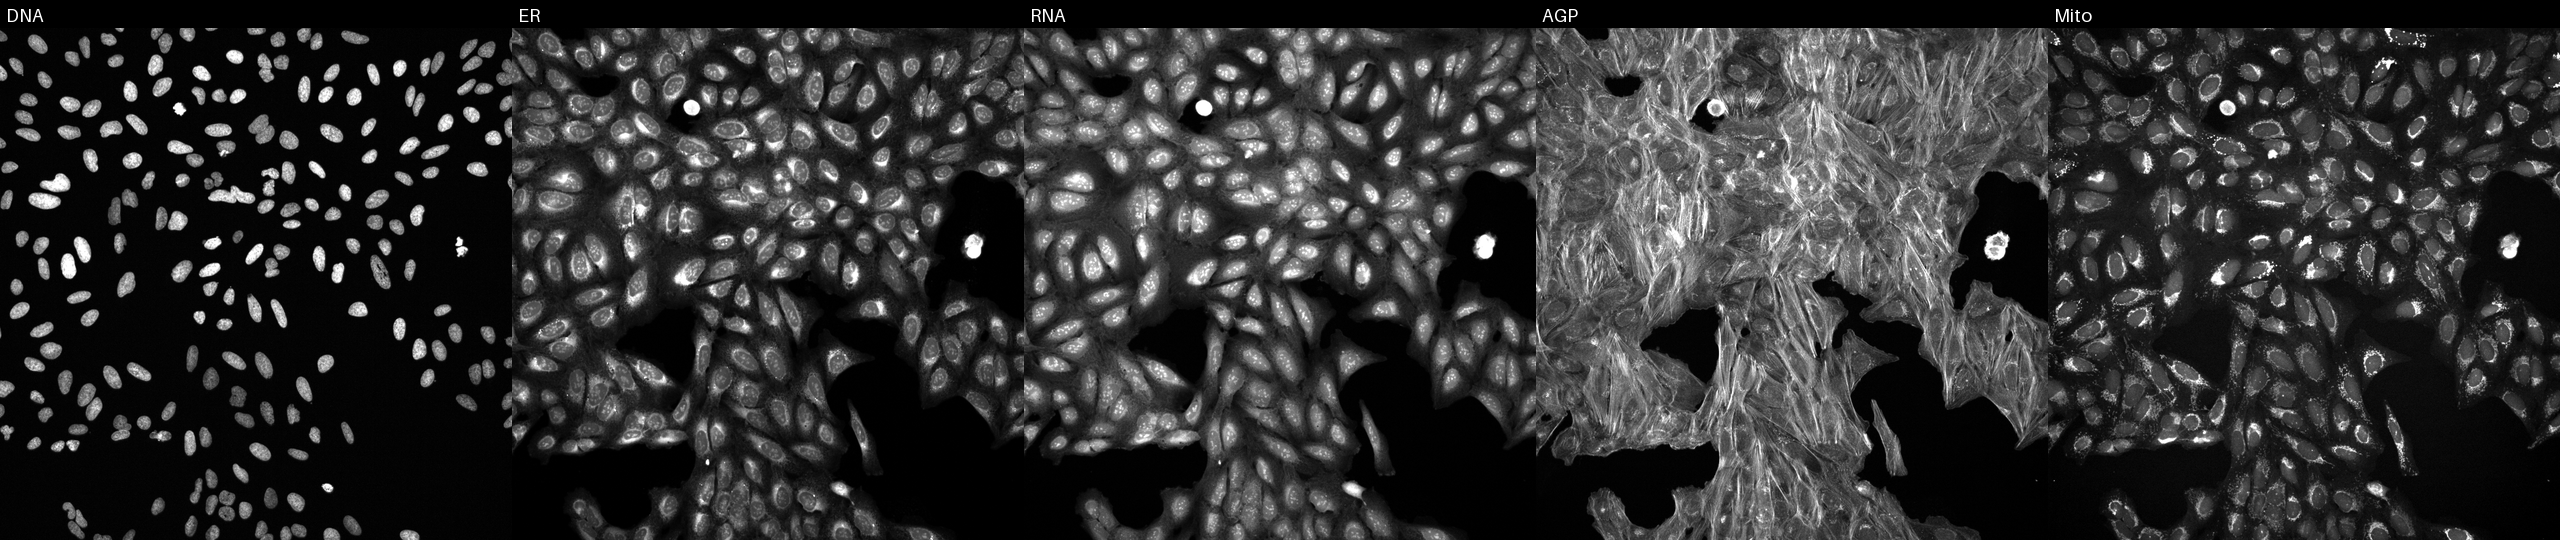
High-content fluorescence microscopy (Cell Painting). Cell line: U2OS. Perturbation: exposed to a small-molecule compound (InChIKey PXFIURQIYSAOGE-UHFFFAOYSA-N). Channels (left→right): Hoechst 33342, concanavalin A, SYTO 14, phalloidin and WGA, MitoTracker. Source 6, plate 110000293083, well J09.